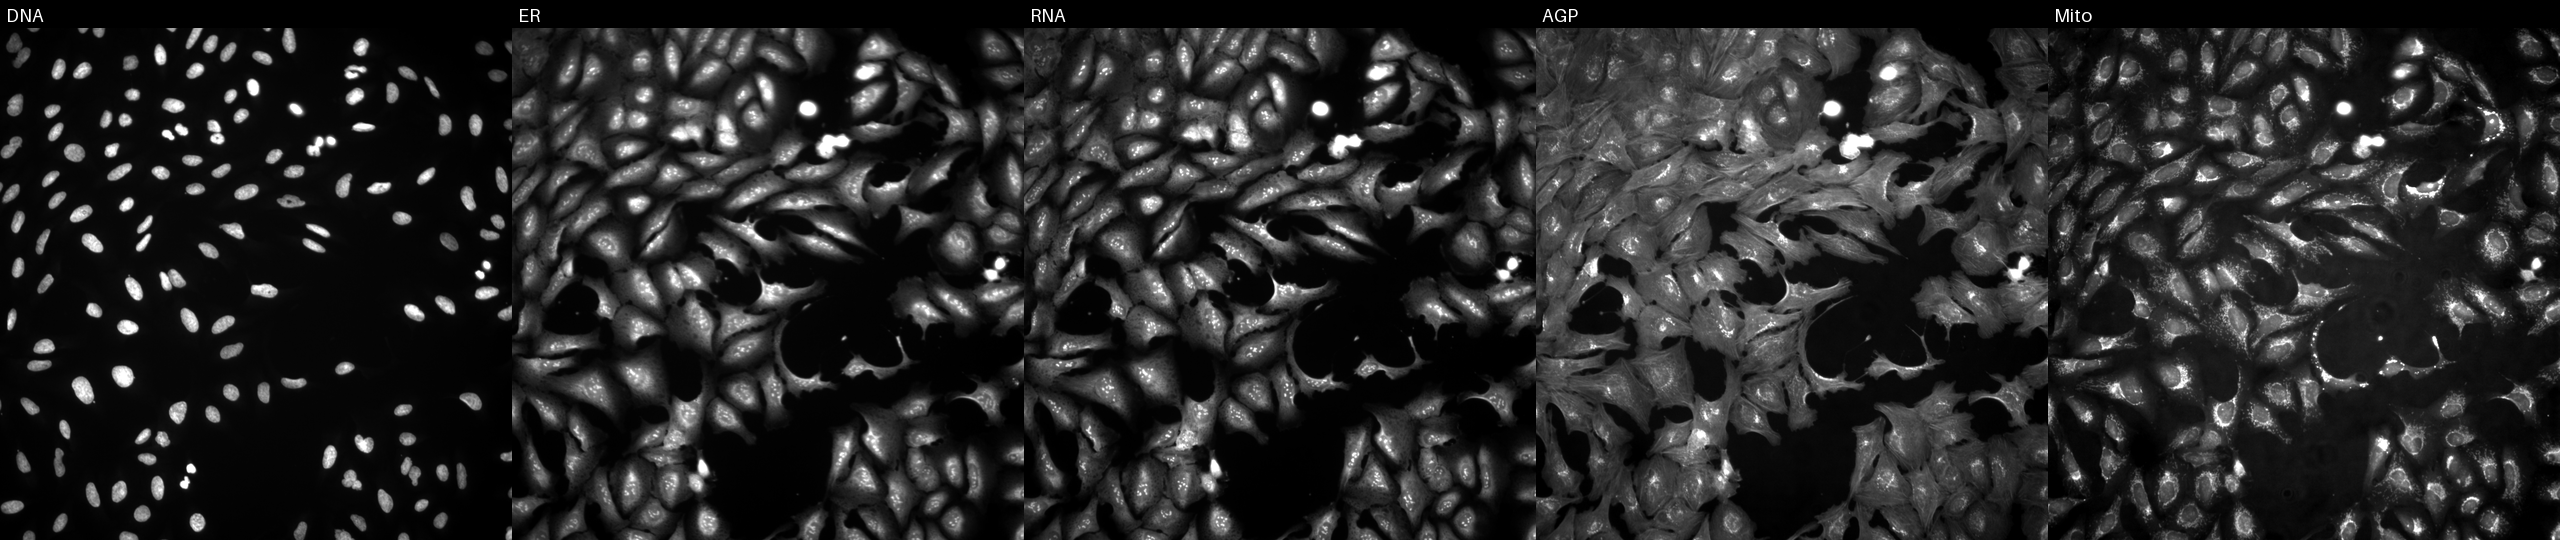
JUMP Cell Painting — ORF plate. U2OS cells transduced with an ORF construct for WFDC10B (JUMP id JCP2022_909252). From left to right: DNA (nuclei); ER (endoplasmic reticulum); RNA (nucleoli and cytoplasmic RNA); AGP (actin cytoskeleton, Golgi, and plasma membrane); Mito (mitochondria). Source 4, plate BR00124784, well F11.